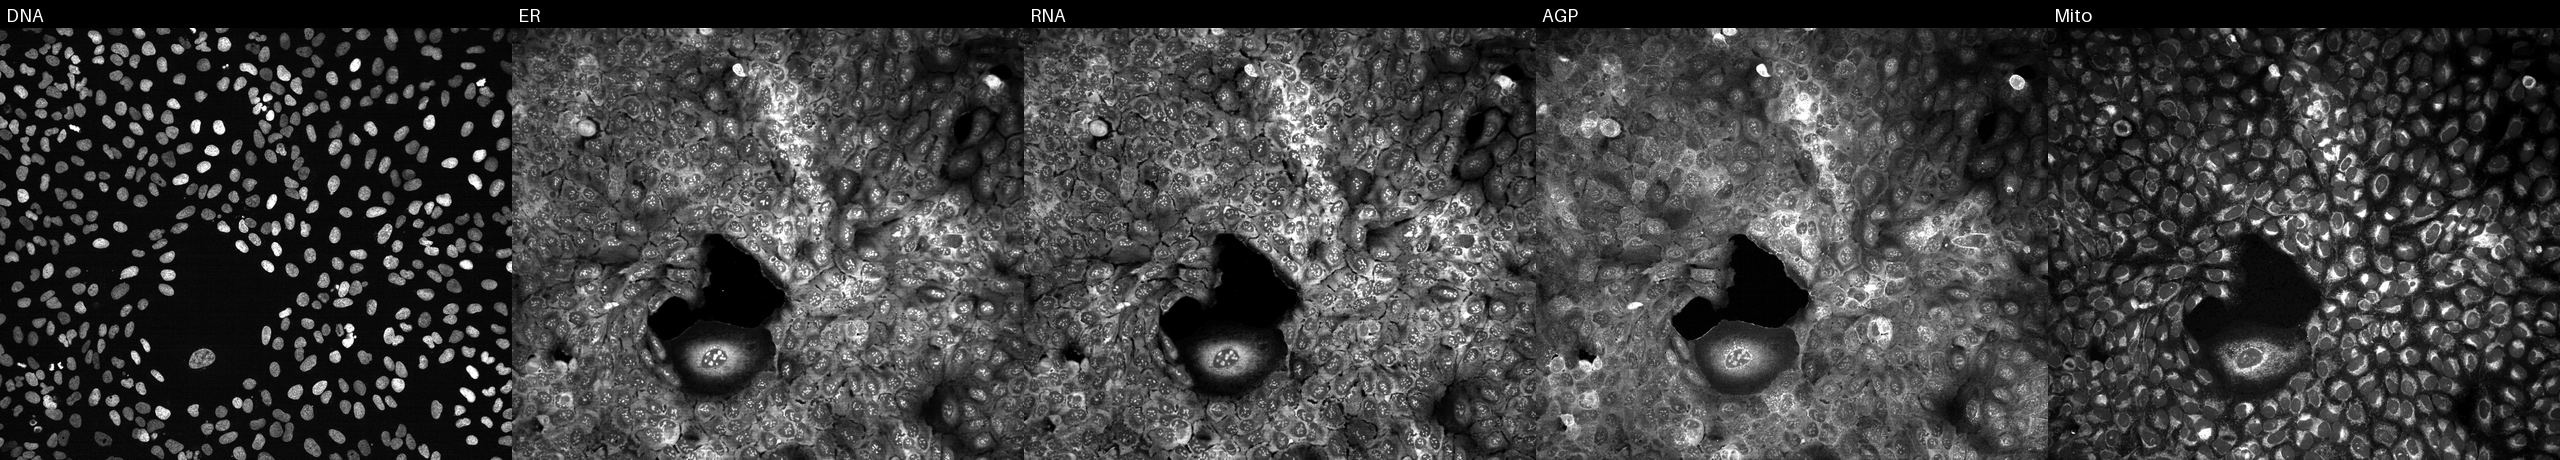
U2OS cells, Cell Painting assay, with OBP2B knocked out by CRISPR (JUMP id JCP2022_804771). Panels show, left to right, DNA, ER, RNA, AGP, and Mito. Each panel is percentile-stretched 16-bit fluorescence.